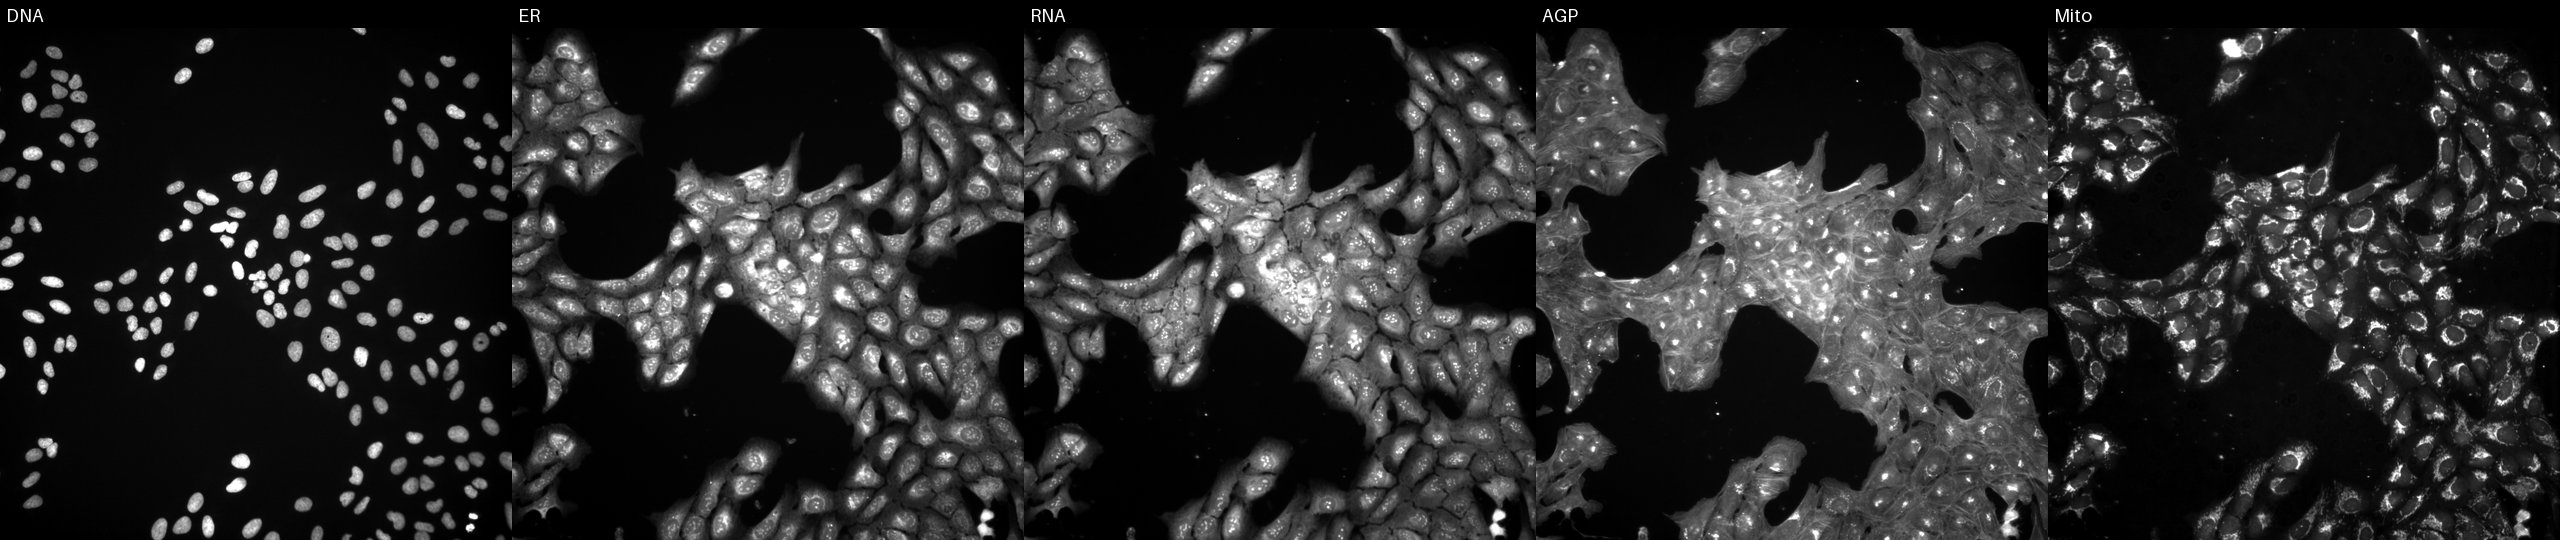
Channels (left→right): DNA, ER, RNA, AGP, and Mito. U2OS osteosarcoma cells perturbed with a small-molecule compound (InChIKey SGRYPYWGNKJSDL-UHFFFAOYSA-N). Cell Painting assay, JUMP-CP dataset. Source 3, plate JCPQC052, well I07.